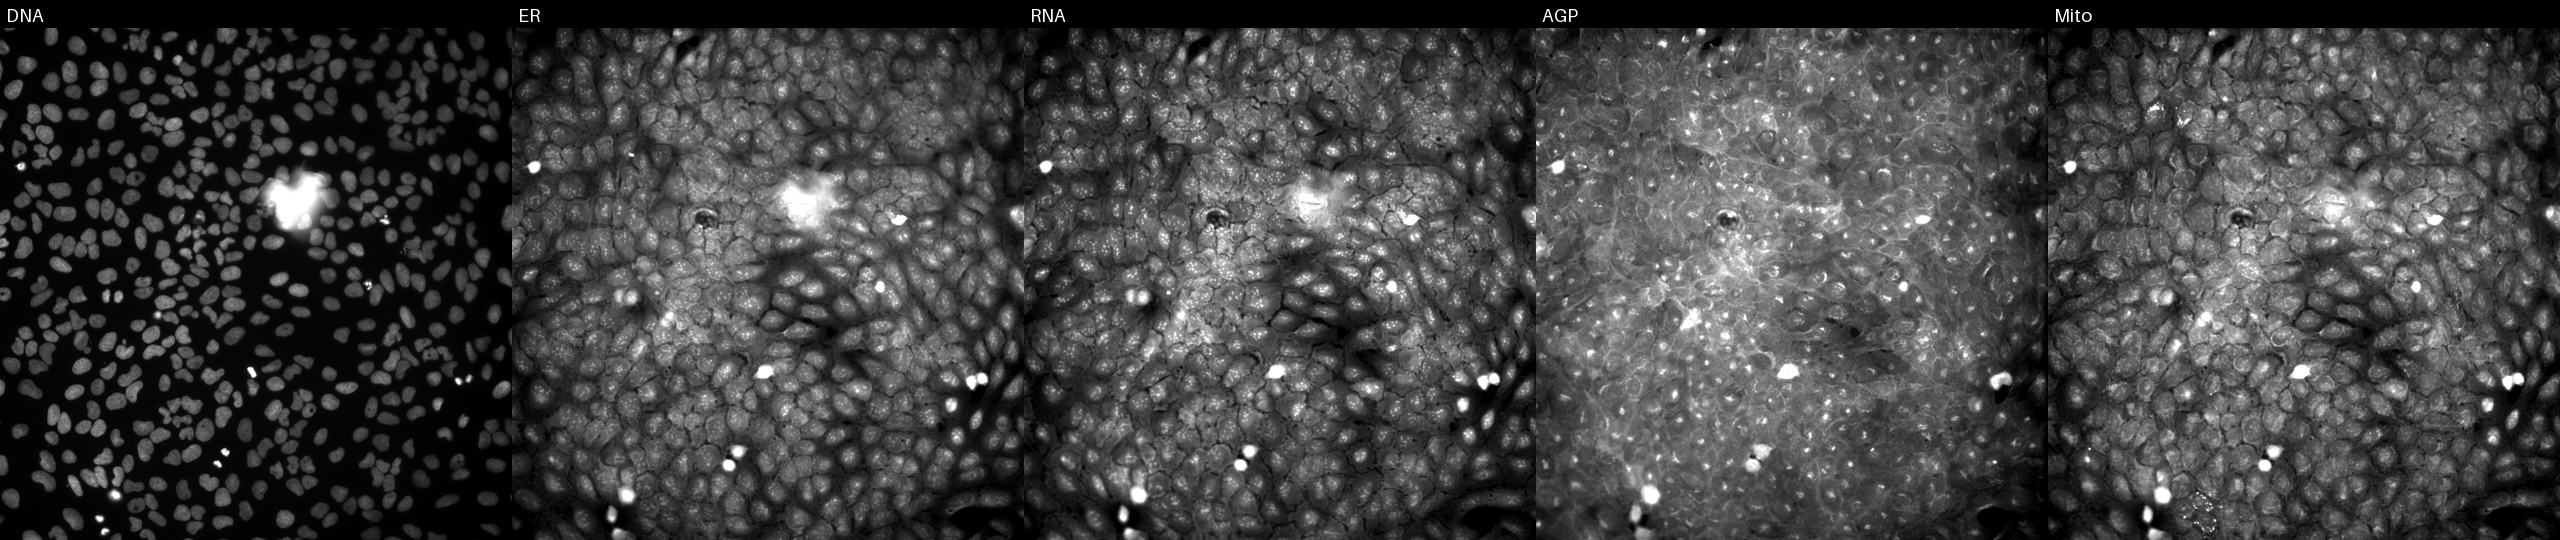
This image strip shows the five Cell Painting channels for a single field of U2OS cells treated with DMSO vehicle only (negative control). Panels show, left to right, DNA (nuclei); ER (endoplasmic reticulum); RNA (nucleoli and cytoplasmic RNA); AGP (actin cytoskeleton, Golgi, and plasma membrane); Mito (mitochondria). Source 9, plate GR00003382, well U23.